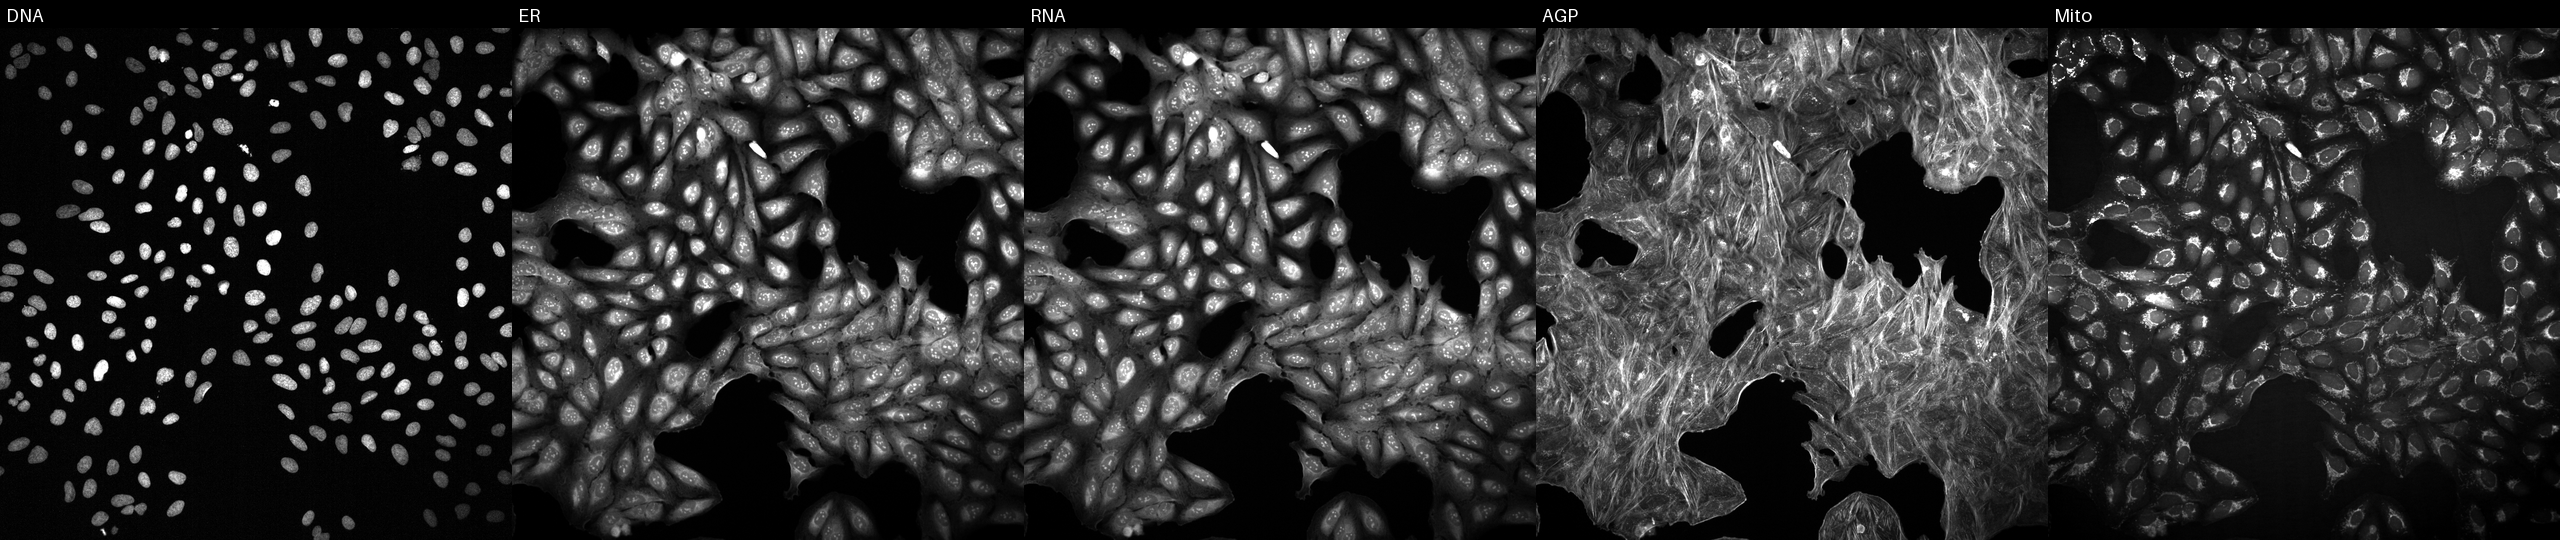
High-content fluorescence microscopy (Cell Painting). Cell line: U2OS. Perturbation: treated with aloxistatin (positive-control compound). Channels (left→right): DNA, ER, RNA, AGP, and Mito.